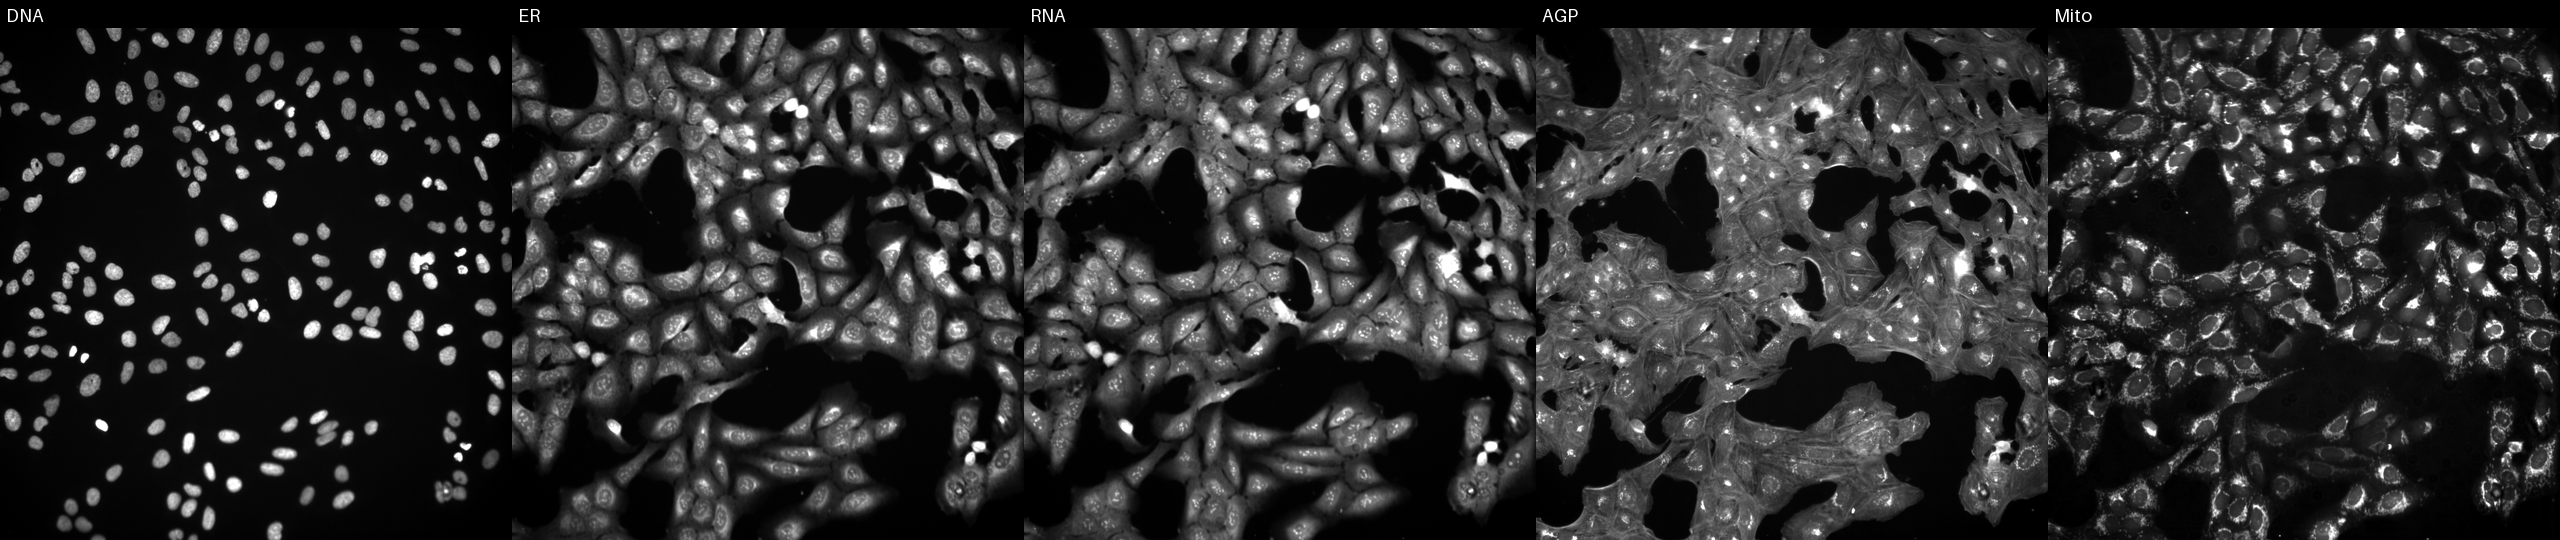
U2OS cells, Cell Painting assay, exposed to a small-molecule compound (InChIKey YPFVVHZIRRLEJZ-UHFFFAOYSA-N). Channels (left→right): DNA, ER, RNA, AGP, and Mito. Each panel is percentile-stretched 16-bit fluorescence.